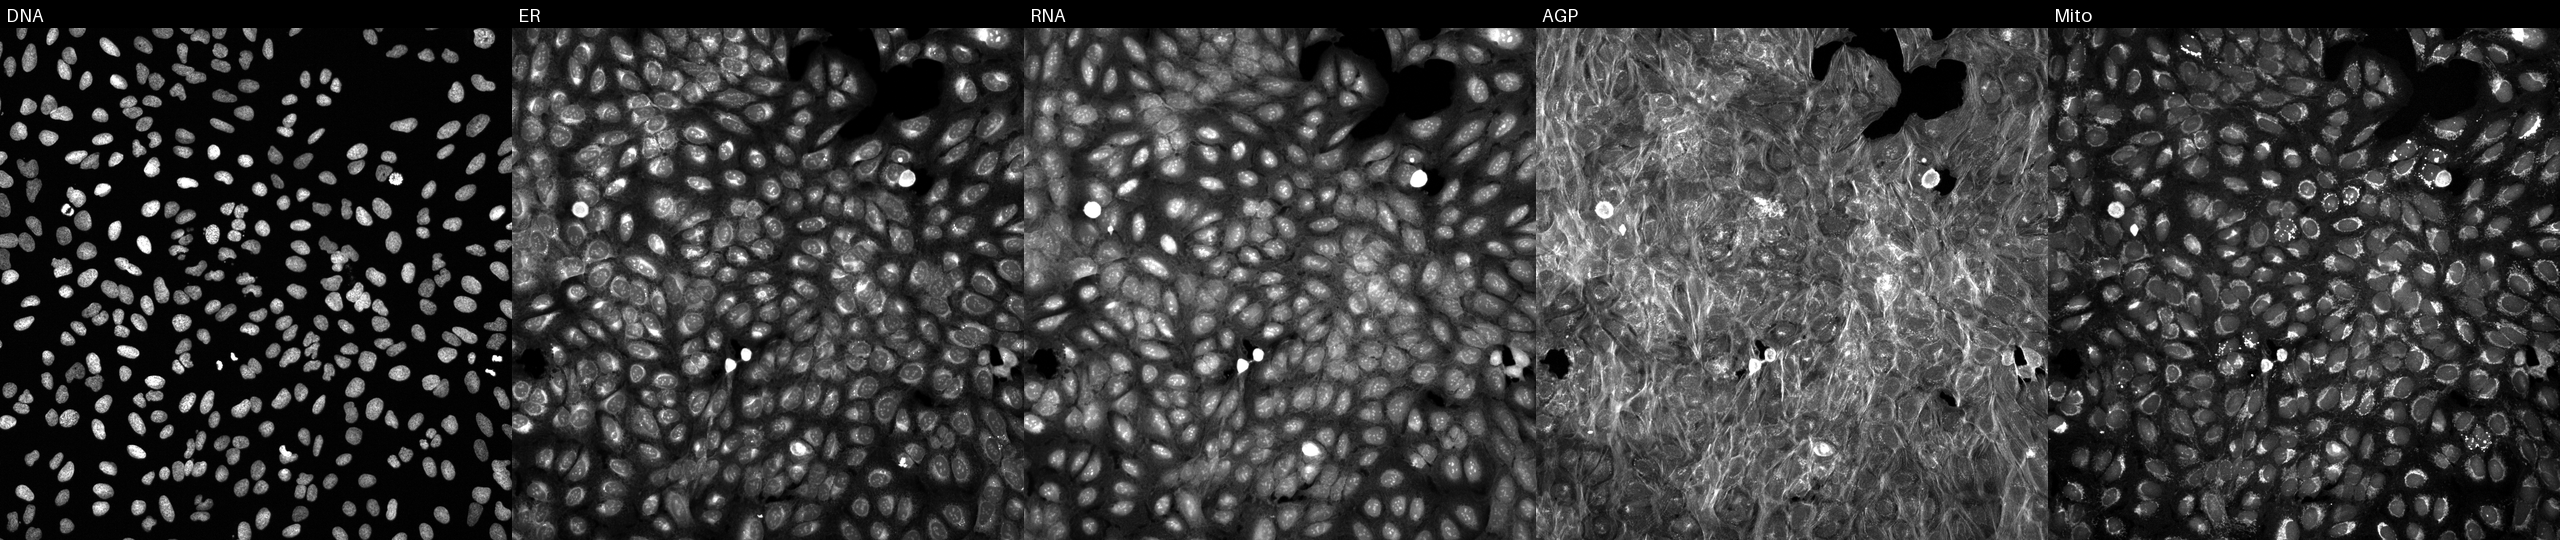
U2OS cells, Cell Painting assay, exposed to DMSO alone as a negative control (JUMP id JCP2022_033924). Panels show, left to right, DNA (nuclei); ER (endoplasmic reticulum); RNA (nucleoli and cytoplasmic RNA); AGP (actin cytoskeleton, Golgi, and plasma membrane); Mito (mitochondria). Each panel is percentile-stretched 16-bit fluorescence. Source 6, plate 110000294901, well E05.